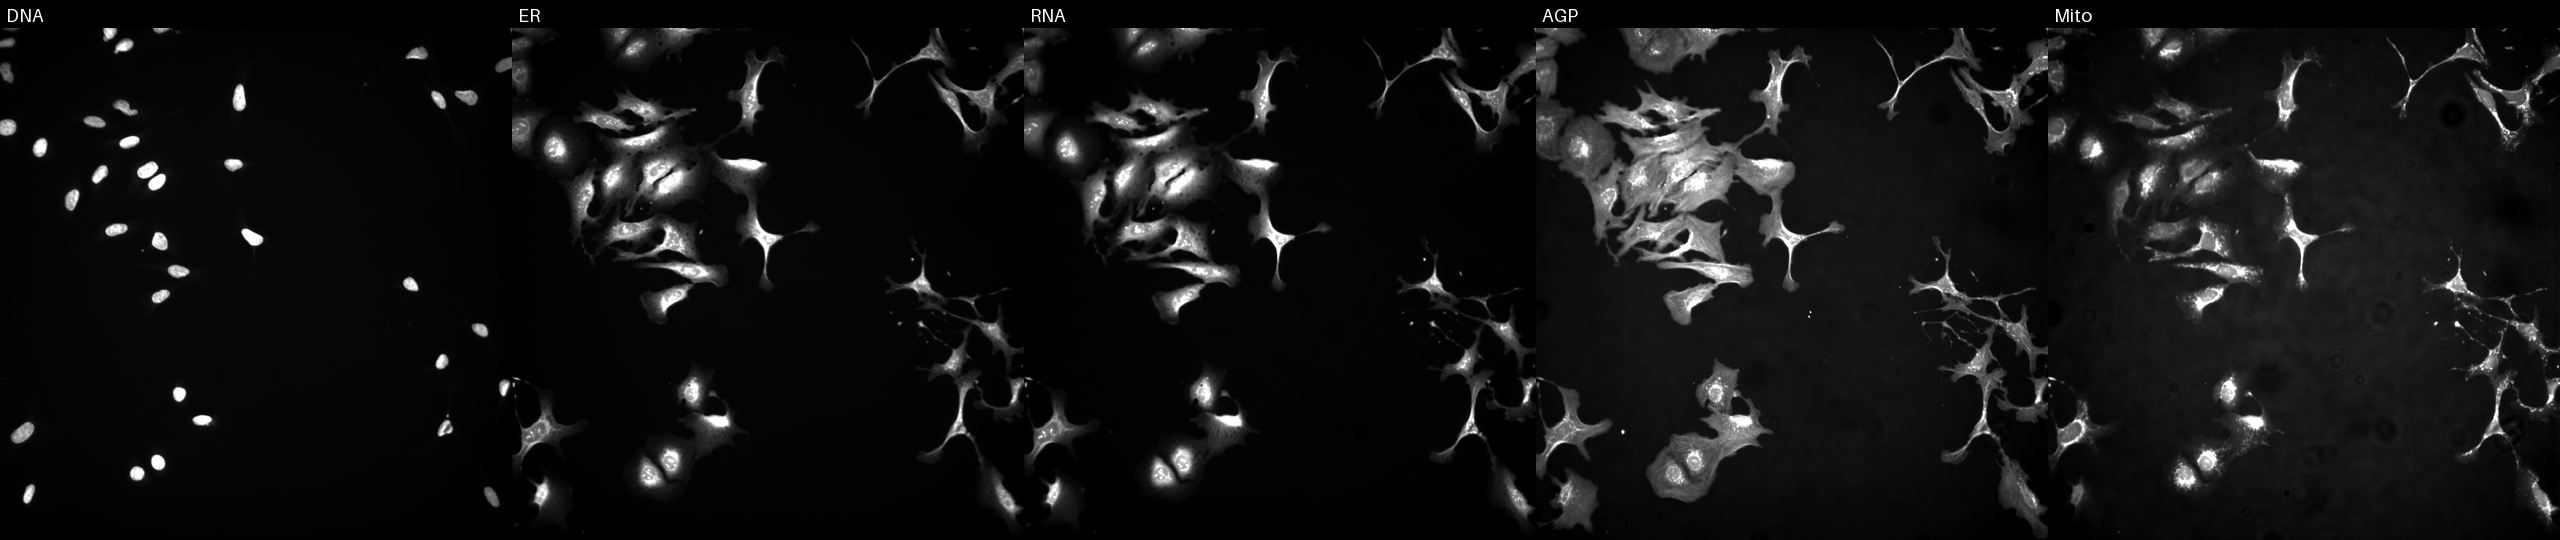
JUMP Cell Painting — ORF plate. U2OS cells with NEK8 overexpressed (ORF) (JUMP id JCP2022_914306). The five panels, left to right, show DNA, ER, RNA, AGP, and Mito.